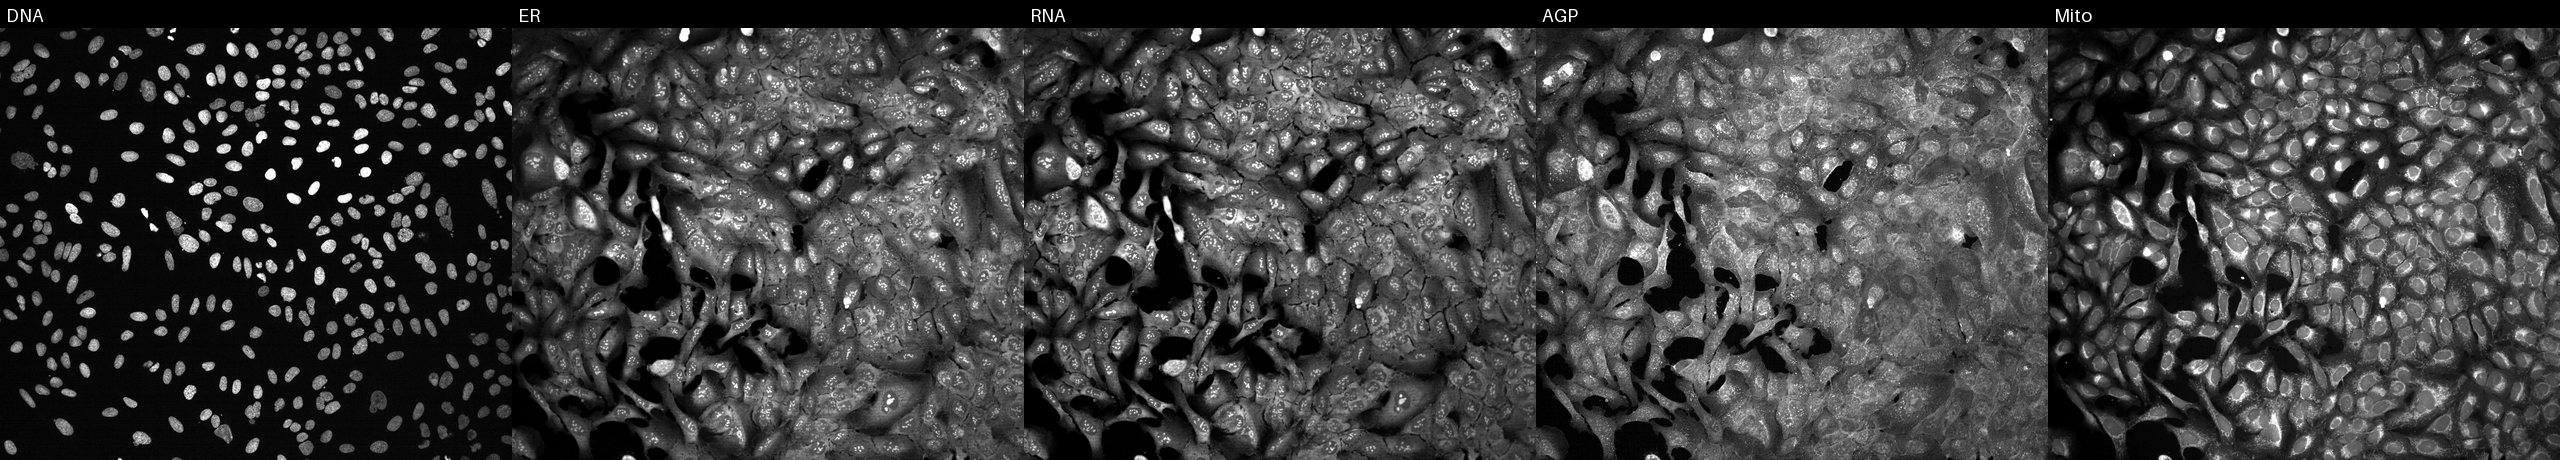
The five panels, left to right, show Hoechst 33342, concanavalin A, SYTO 14, phalloidin and WGA, MitoTracker. U2OS osteosarcoma cells with IL12RB2 knocked out by CRISPR (JUMP id JCP2022_803367). Cell Painting assay, JUMP-CP dataset. Source 13, plate CP-CC9-R5-01, well O17.